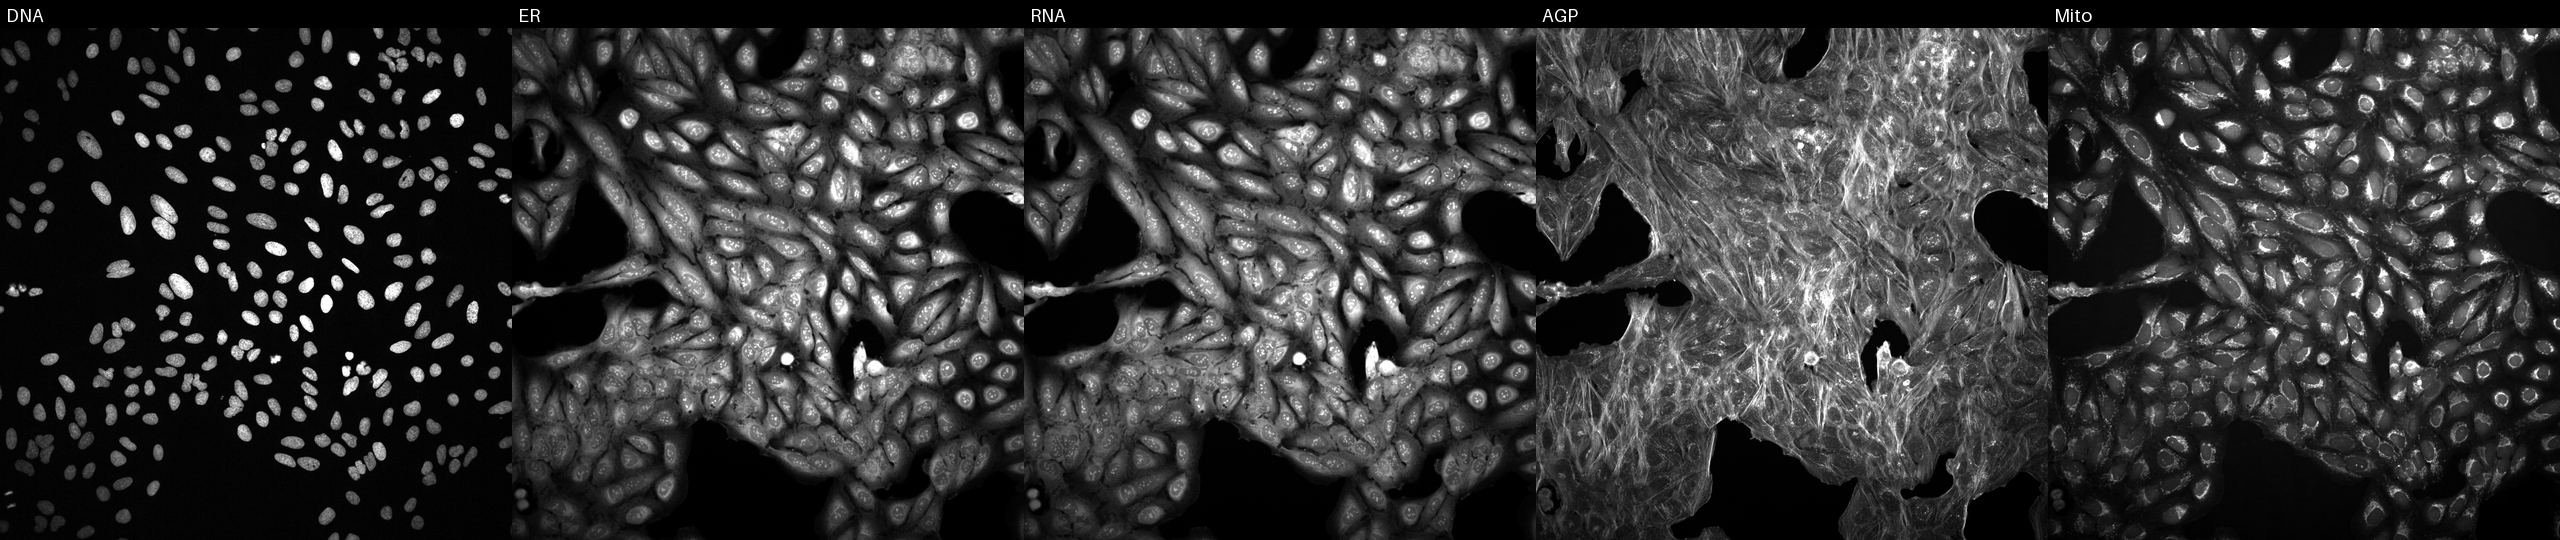
High-content fluorescence microscopy (Cell Painting). Cell line: U2OS. Perturbation: perturbed with a small-molecule compound [SMILES: O=c1c(CC[S+]([O-])c2ccccc2)c(O)n(-c2ccccc2)n1-c1ccccc1]. The five panels, left to right, show Hoechst 33342, concanavalin A, SYTO 14, phalloidin and WGA, MitoTracker. Source 2, plate 1053597936, well N09.